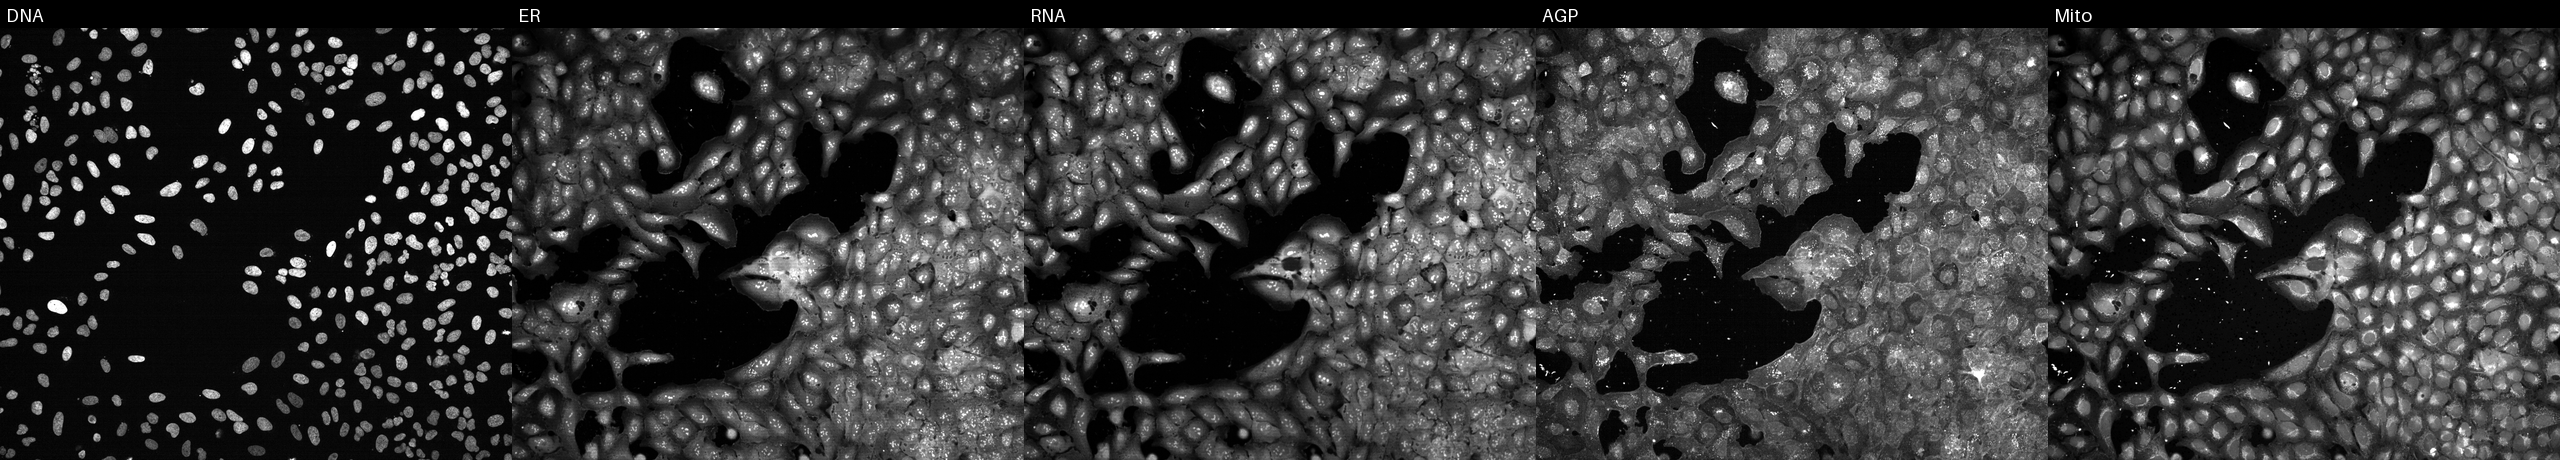
High-content fluorescence microscopy (Cell Painting). Cell line: U2OS. Perturbation: CRISPR-edited to disrupt ABHD14A. Panels show, left to right, DNA (nuclei); ER (endoplasmic reticulum); RNA (nucleoli and cytoplasmic RNA); AGP (actin cytoskeleton, Golgi, and plasma membrane); Mito (mitochondria). Source 13, plate CP-CC9-R1-01, well K05.